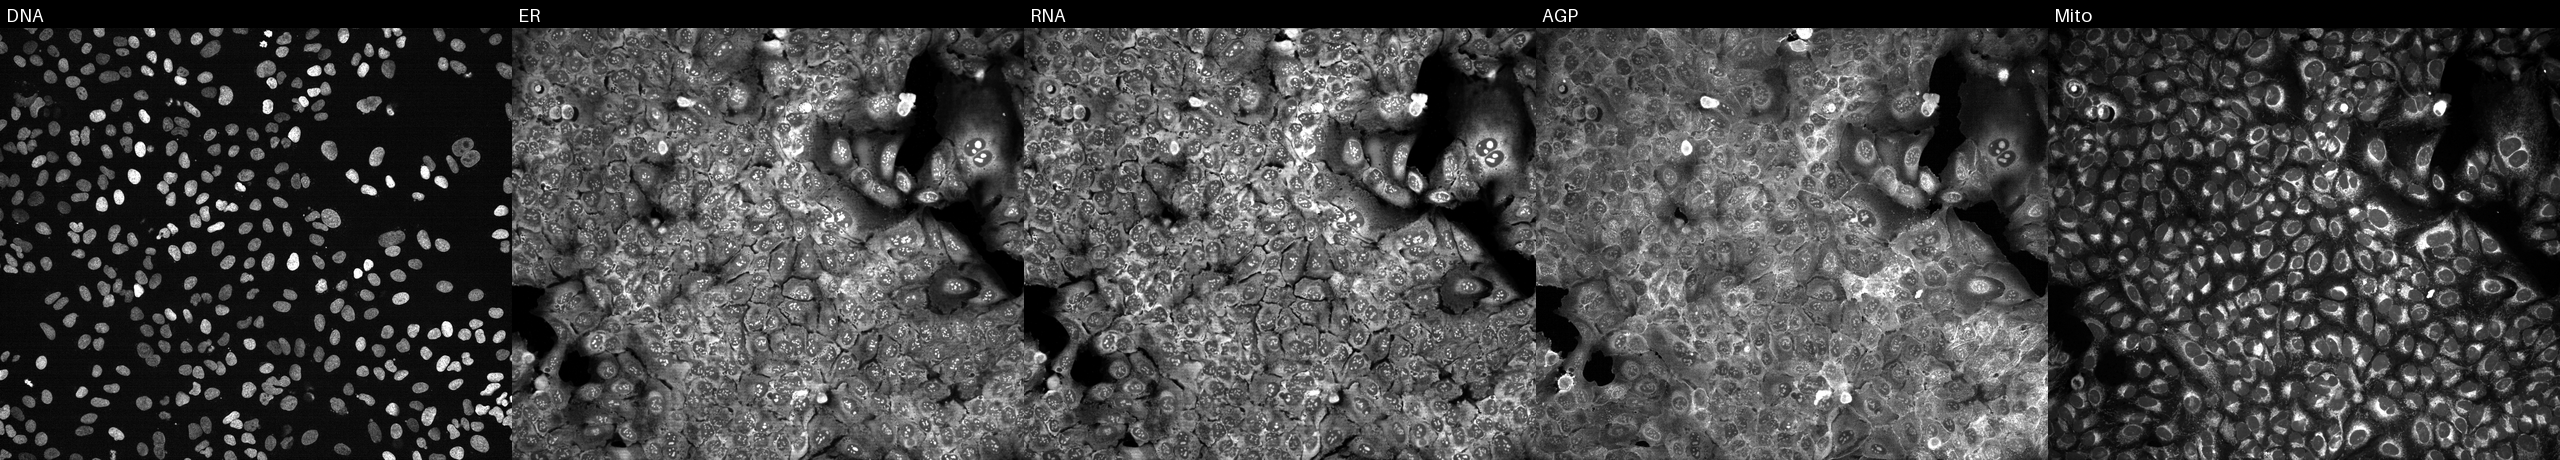
From left to right: DNA (nuclei); ER (endoplasmic reticulum); RNA (nucleoli and cytoplasmic RNA); AGP (actin cytoskeleton, Golgi, and plasma membrane); Mito (mitochondria). U2OS osteosarcoma cells following CRISPR knockout of LCTL (JUMP id JCP2022_803795). Cell Painting assay, JUMP-CP dataset.